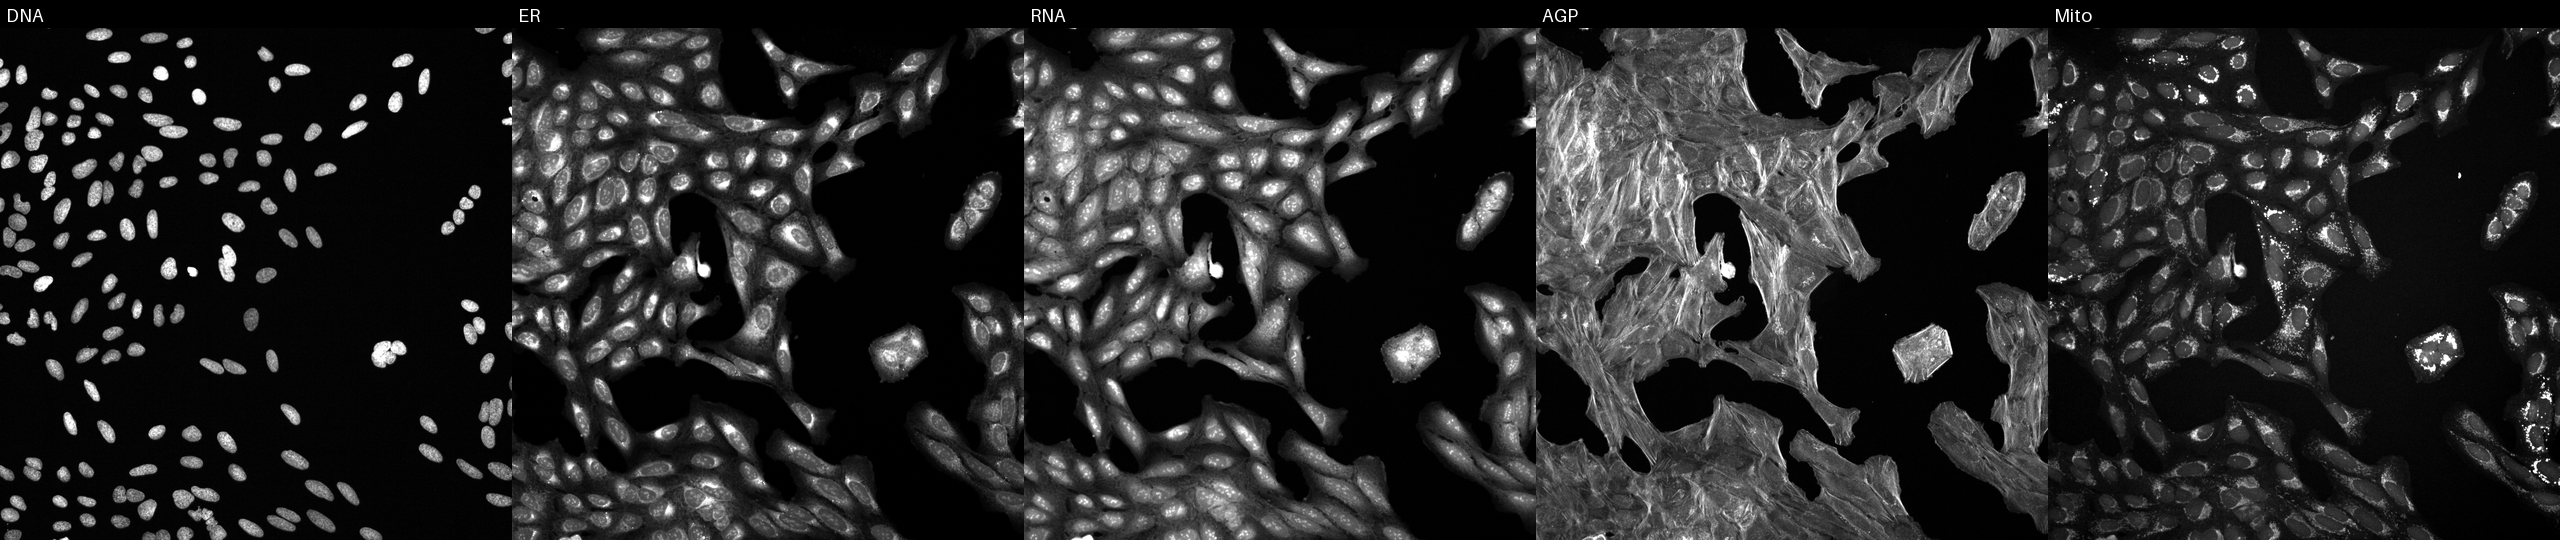
Five-channel Cell Painting image of U2OS cells exposed to a small-molecule compound (InChIKey FQUAFMNPXPXOJE-UHFFFAOYSA-N) (JUMP id JCP2022_022359). Panels show, left to right, DNA, ER, RNA, AGP, and Mito.